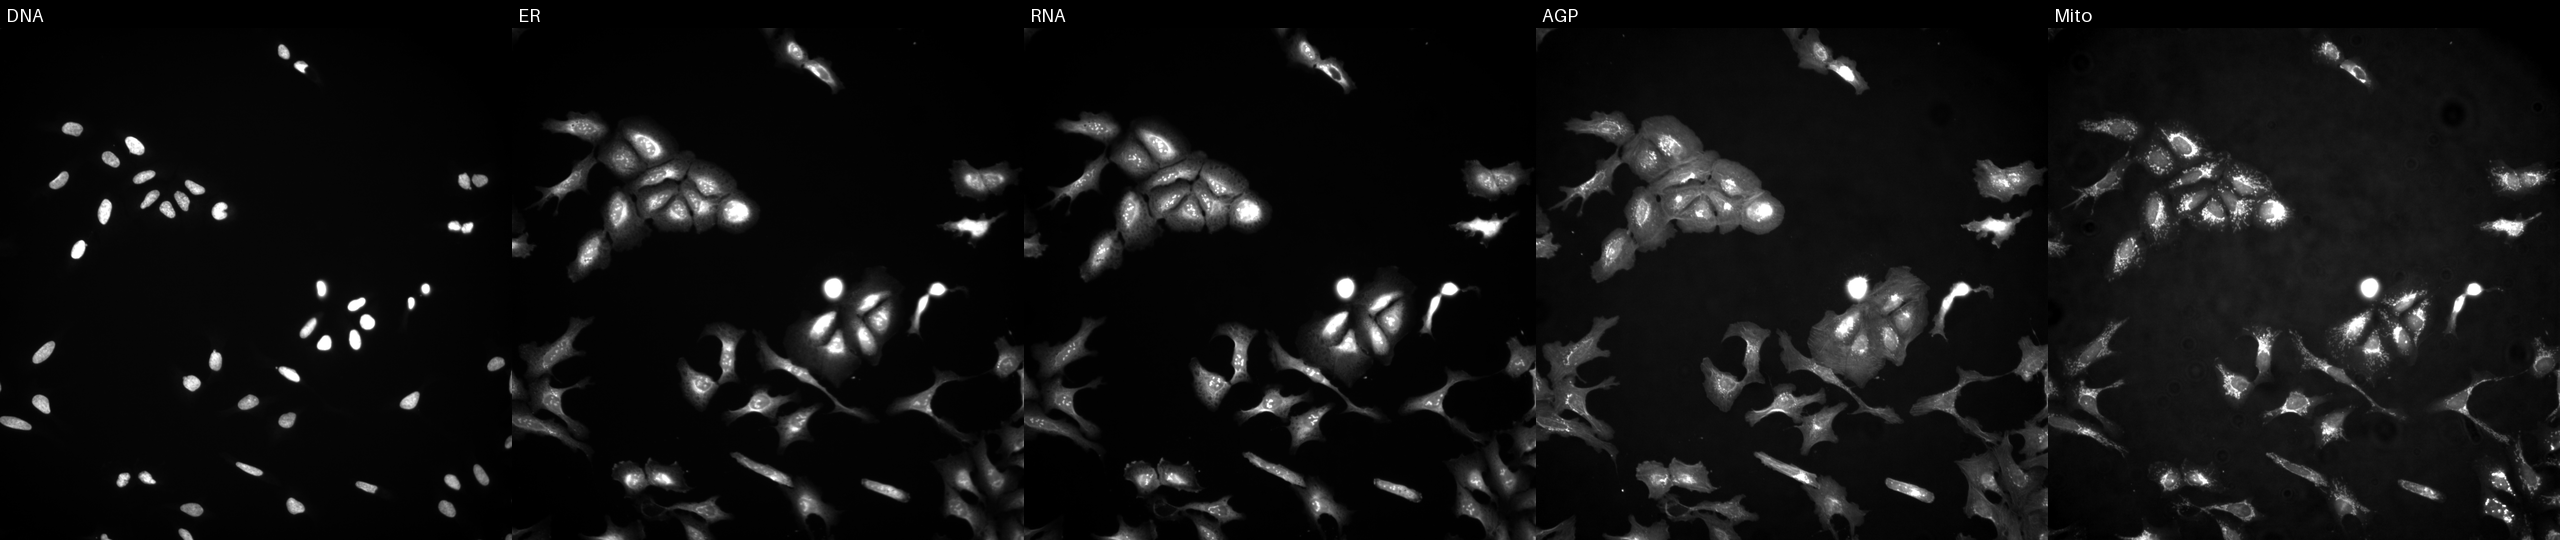
U2OS cells, Cell Painting assay, with UBL7 overexpressed (ORF). Panels show, left to right, Hoechst 33342, concanavalin A, SYTO 14, phalloidin and WGA, MitoTracker. Each panel is percentile-stretched 16-bit fluorescence.